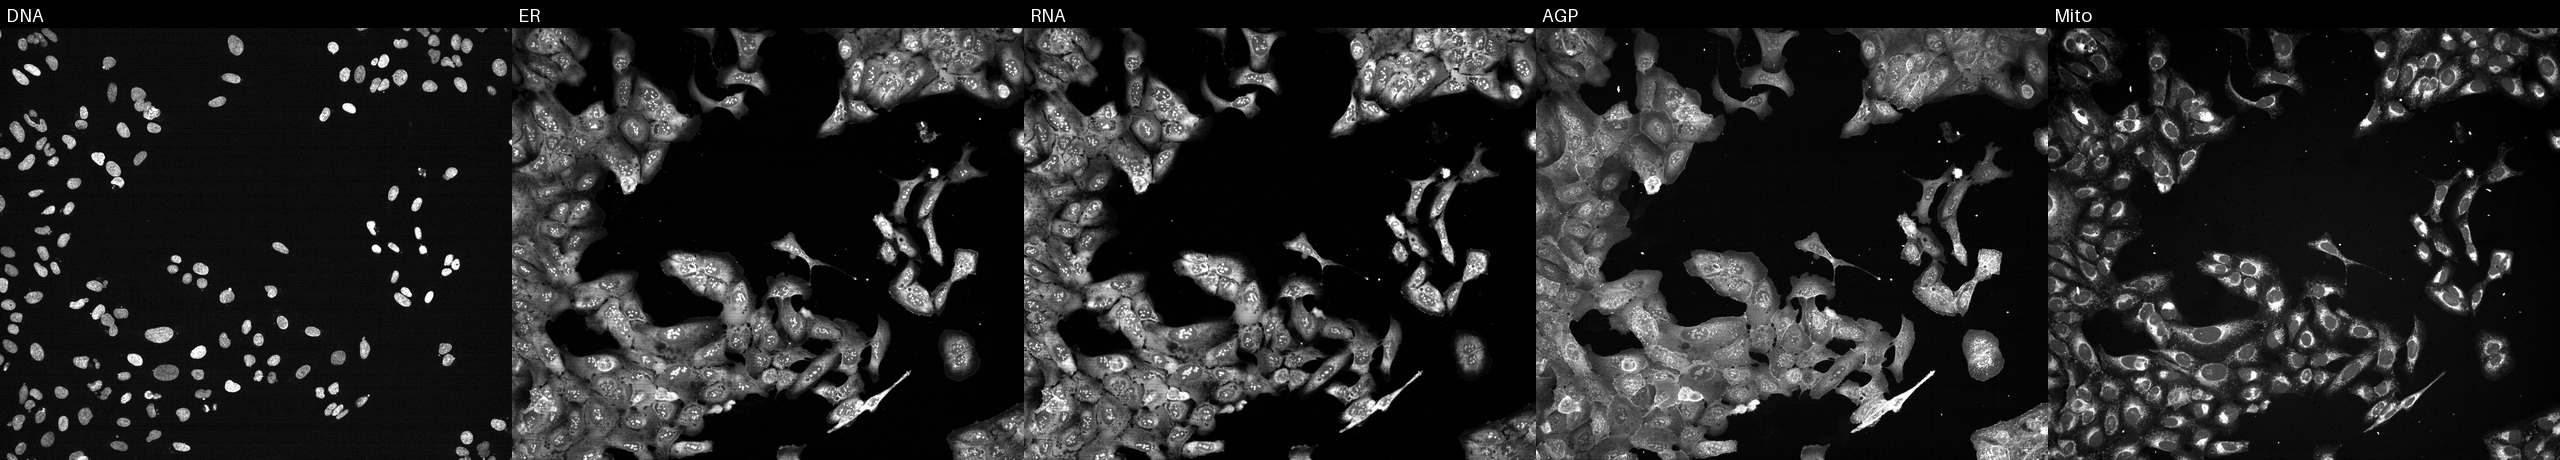
Five-channel Cell Painting image of U2OS cells following CRISPR knockout of MARCO. Channels (left→right): DNA (nuclei); ER (endoplasmic reticulum); RNA (nucleoli and cytoplasmic RNA); AGP (actin cytoskeleton, Golgi, and plasma membrane); Mito (mitochondria).